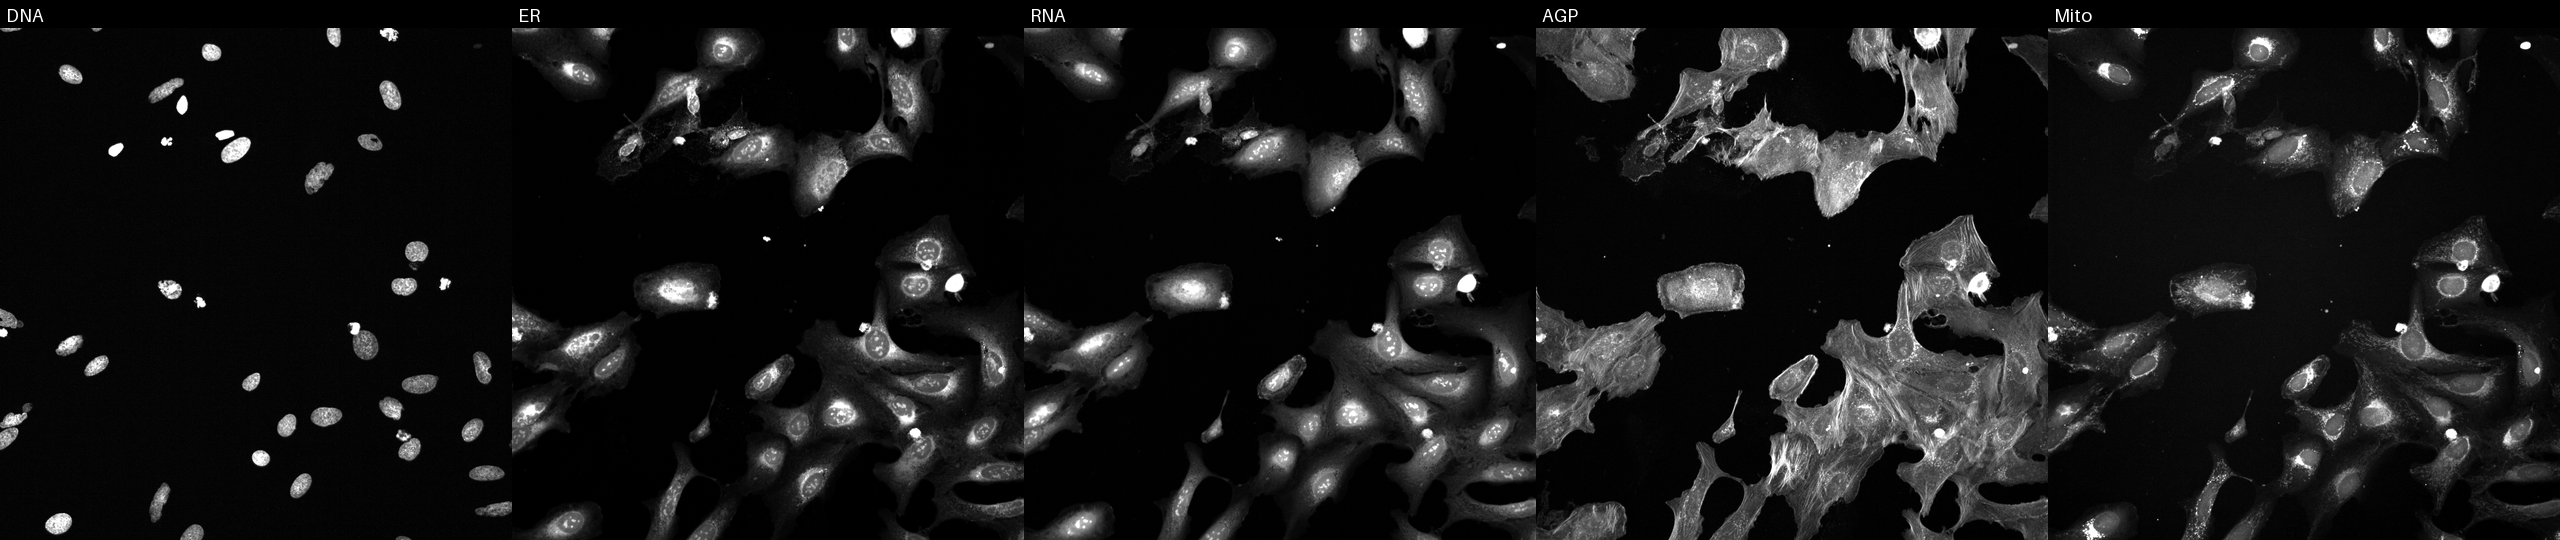
This image strip shows the five Cell Painting channels for a single field of U2OS cells treated with a small-molecule compound. From left to right: DNA, ER, RNA, AGP, and Mito.